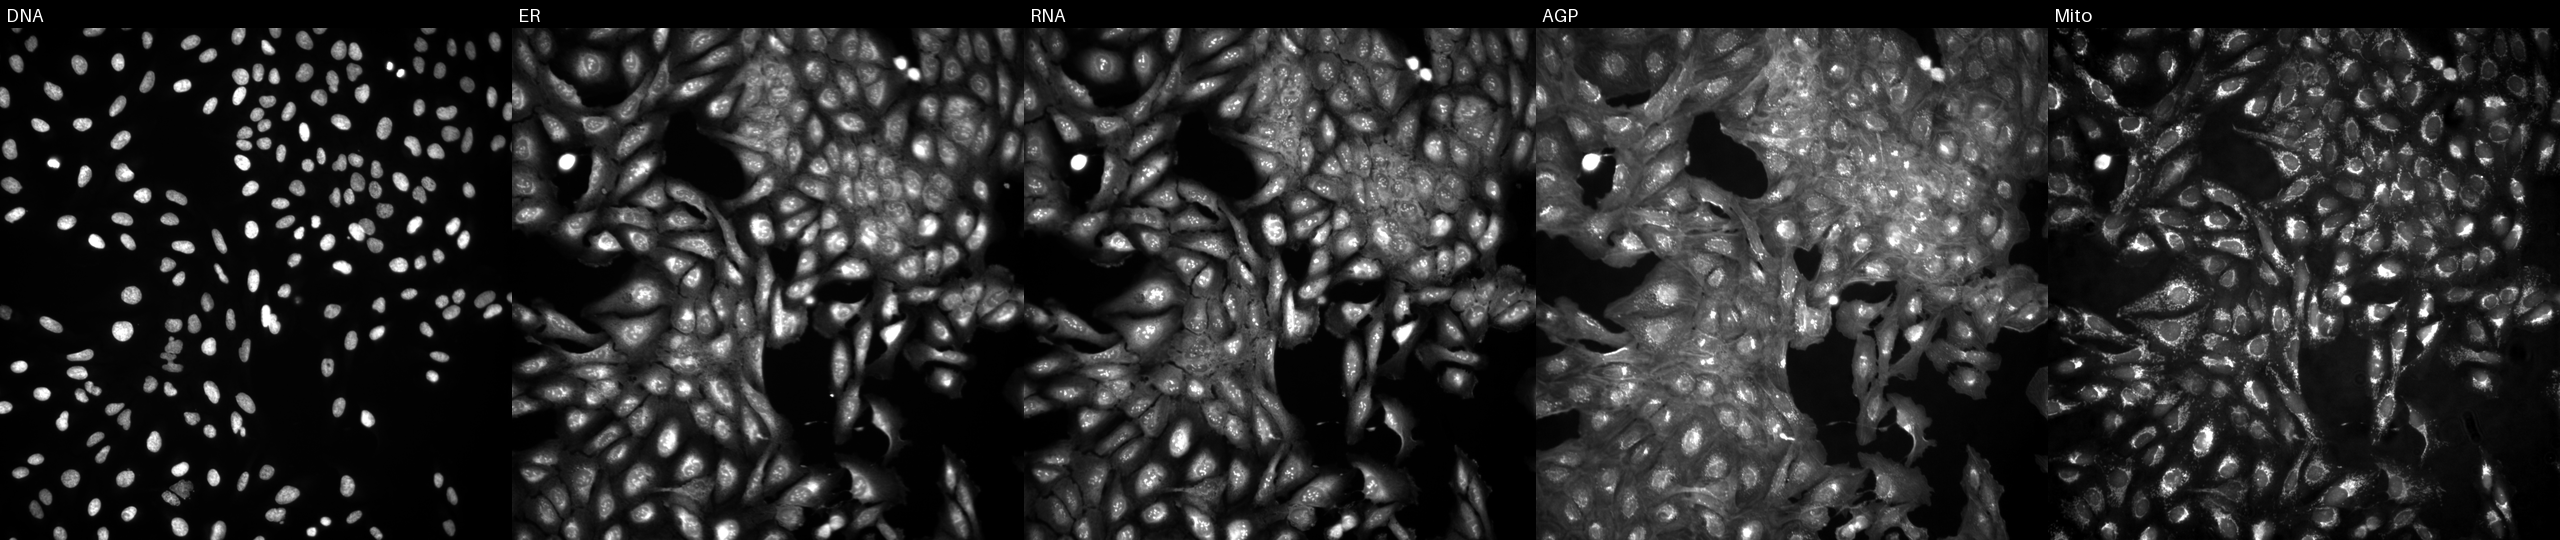
U2OS cells, Cell Painting assay, in an empty control well (no perturbation). Channels (left→right): DNA, ER, RNA, AGP, and Mito. Each panel is percentile-stretched 16-bit fluorescence.